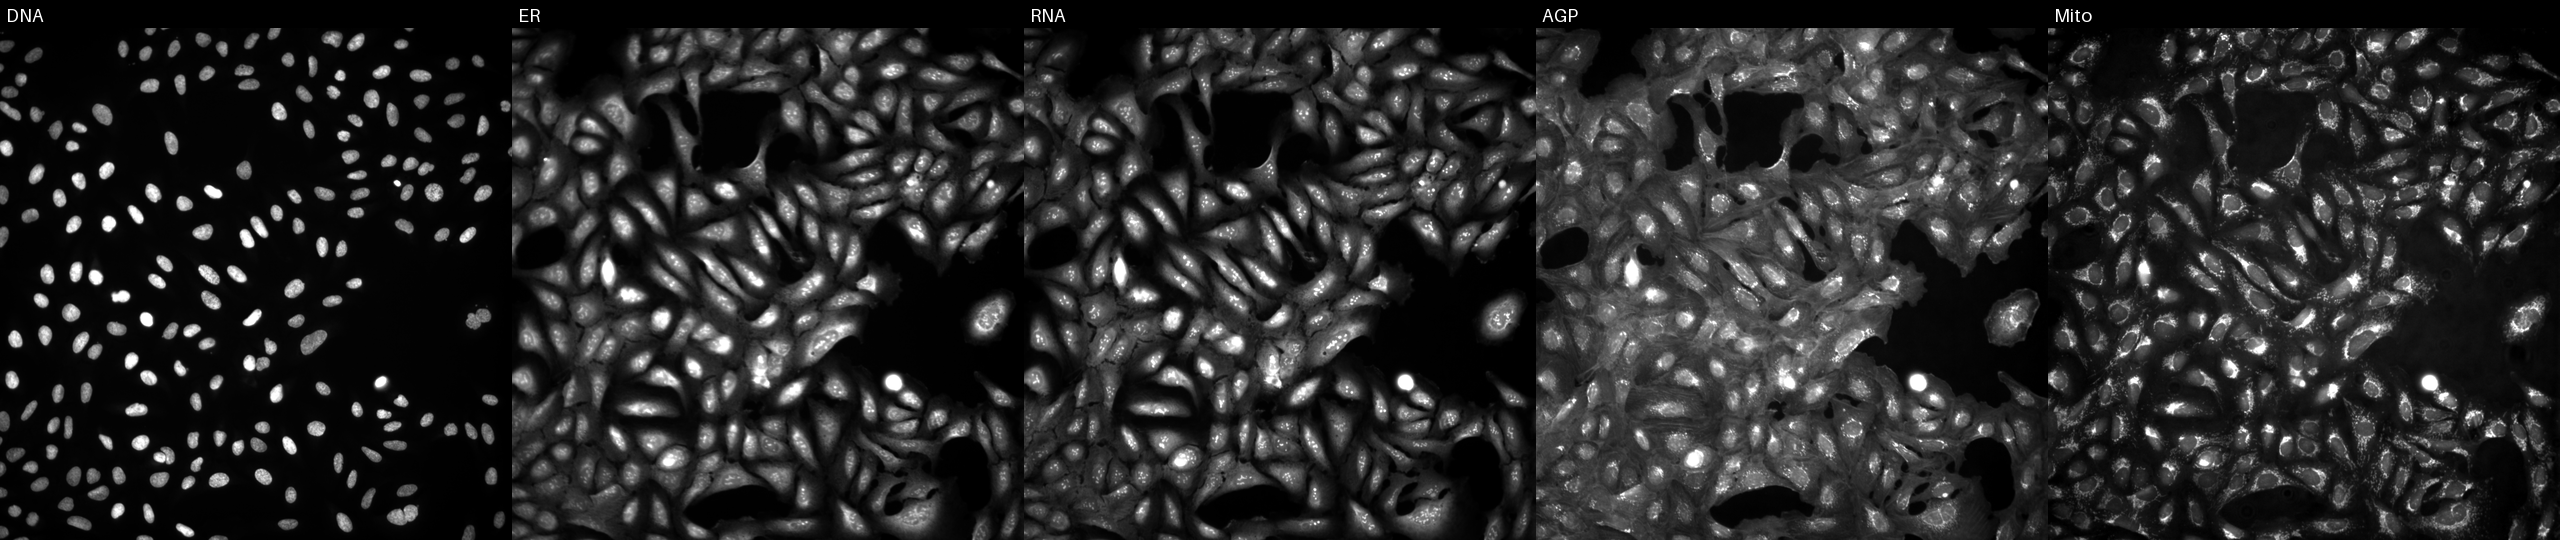
High-content fluorescence microscopy (Cell Painting). Cell line: U2OS. Perturbation: untreated (empty-well control) (JUMP id JCP2022_999999). The five panels, left to right, show Hoechst 33342, concanavalin A, SYTO 14, phalloidin and WGA, MitoTracker.